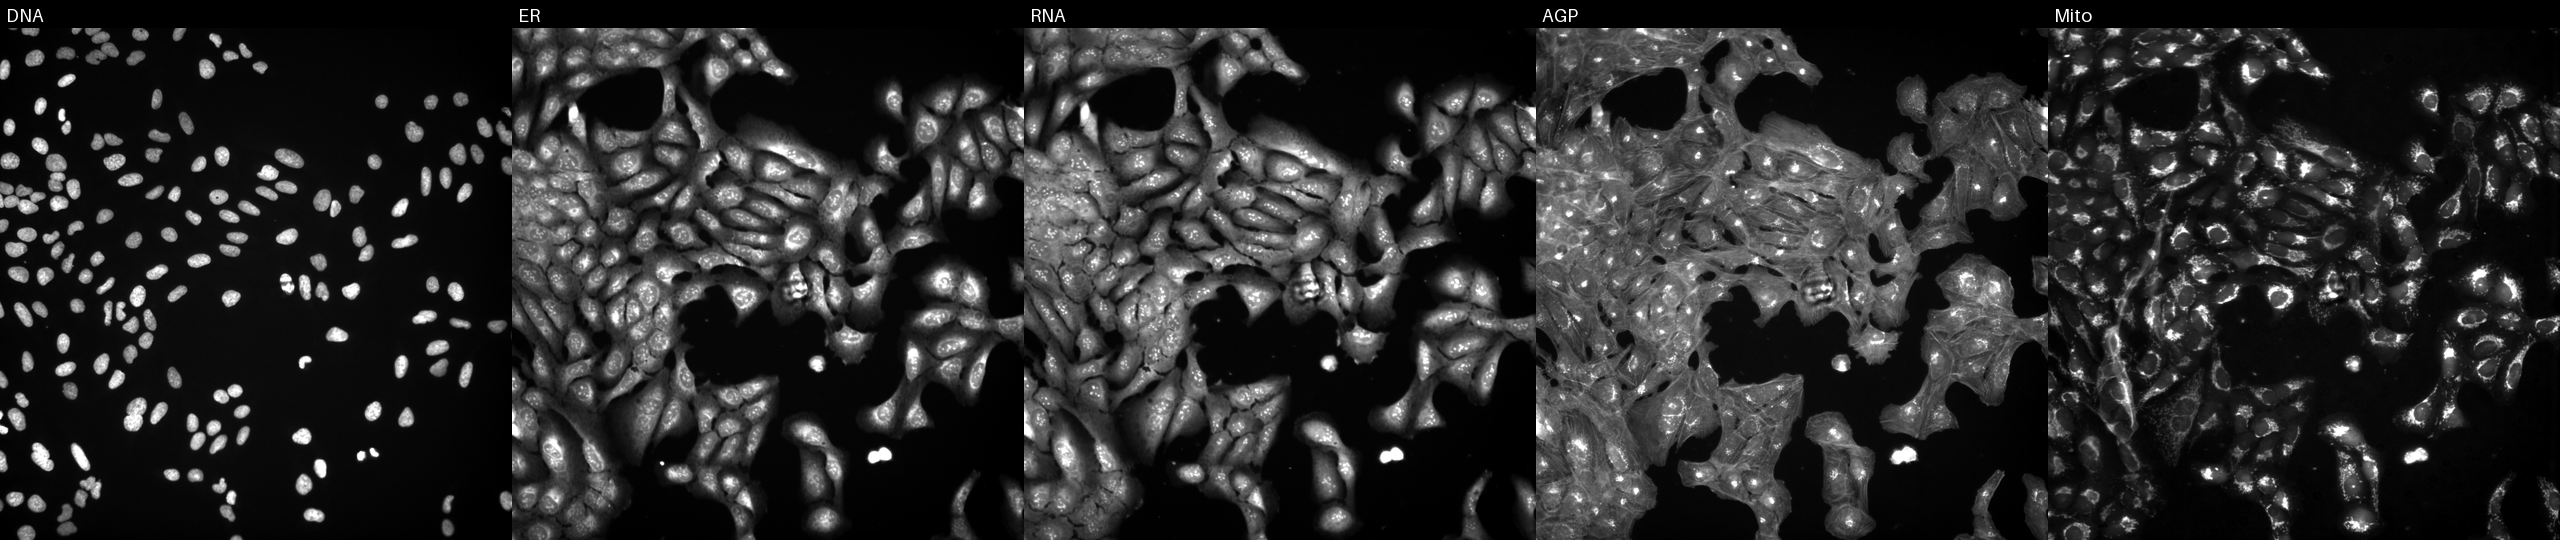
U2OS cells, Cell Painting assay, perturbed with a small-molecule compound (InChIKey MNPZLRXLBGZPCI-UHFFFAOYSA-N) [SMILES: CC(C)(C)C(=O)CN1C(=O)C2(OCCO2)c2ccccc21]. Channels (left→right): Hoechst 33342, concanavalin A, SYTO 14, phalloidin and WGA, MitoTracker. Each panel is percentile-stretched 16-bit fluorescence.